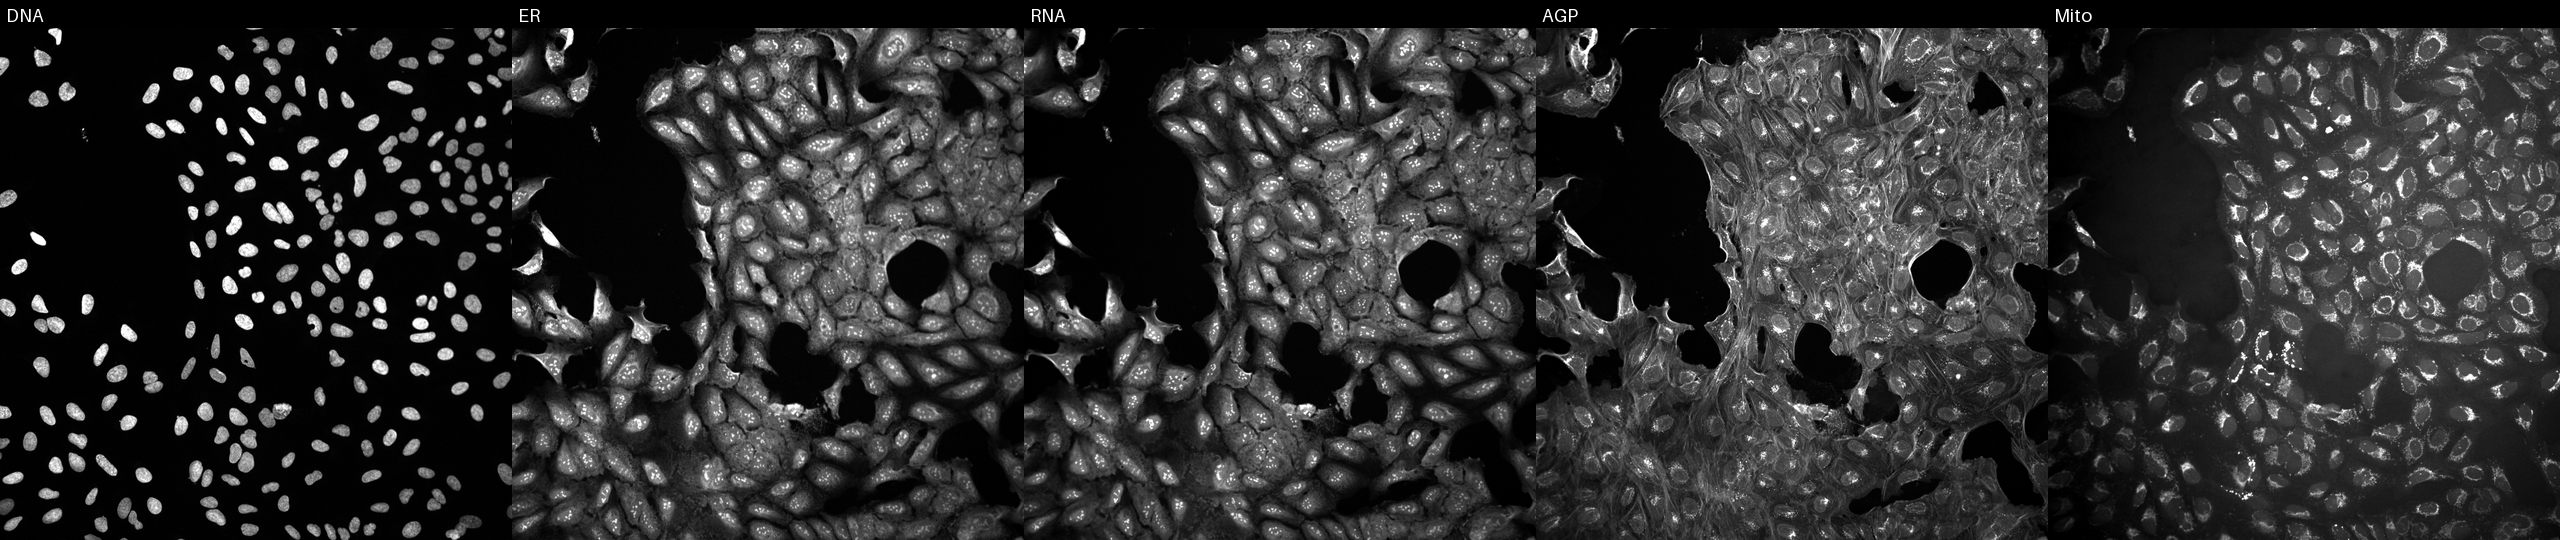
U2OS cells, Cell Painting assay, in an empty control well (no perturbation) (JUMP id JCP2022_999999). Panels show, left to right, DNA, ER, RNA, AGP, and Mito. Each panel is percentile-stretched 16-bit fluorescence.